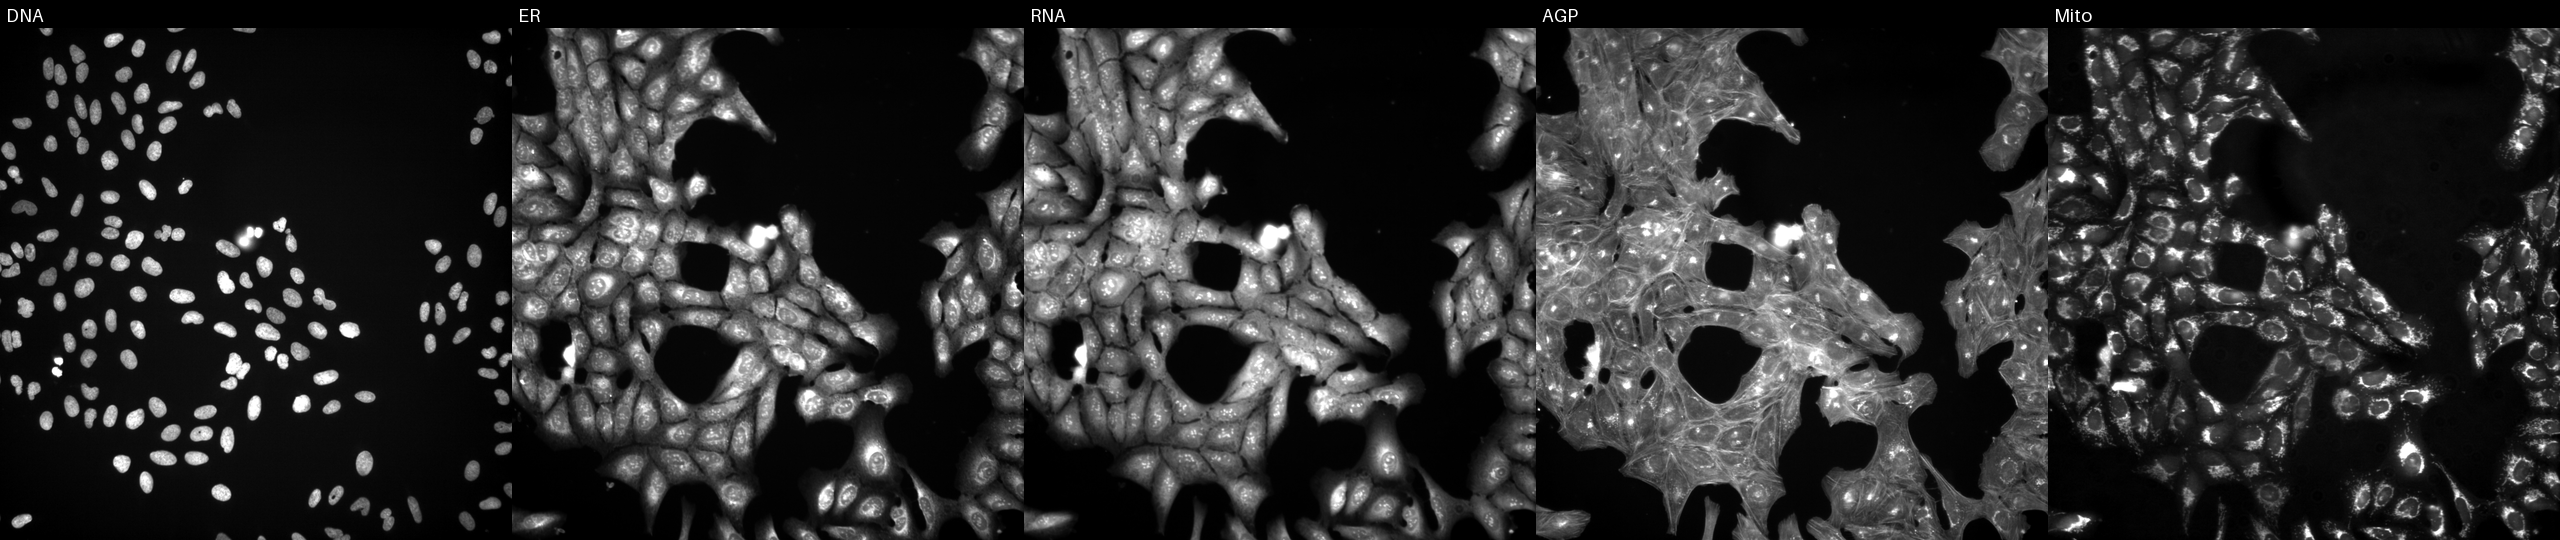
High-content fluorescence microscopy (Cell Painting). Cell line: U2OS. Perturbation: exposed to a small-molecule compound. The five panels, left to right, show DNA (nuclei); ER (endoplasmic reticulum); RNA (nucleoli and cytoplasmic RNA); AGP (actin cytoskeleton, Golgi, and plasma membrane); Mito (mitochondria).